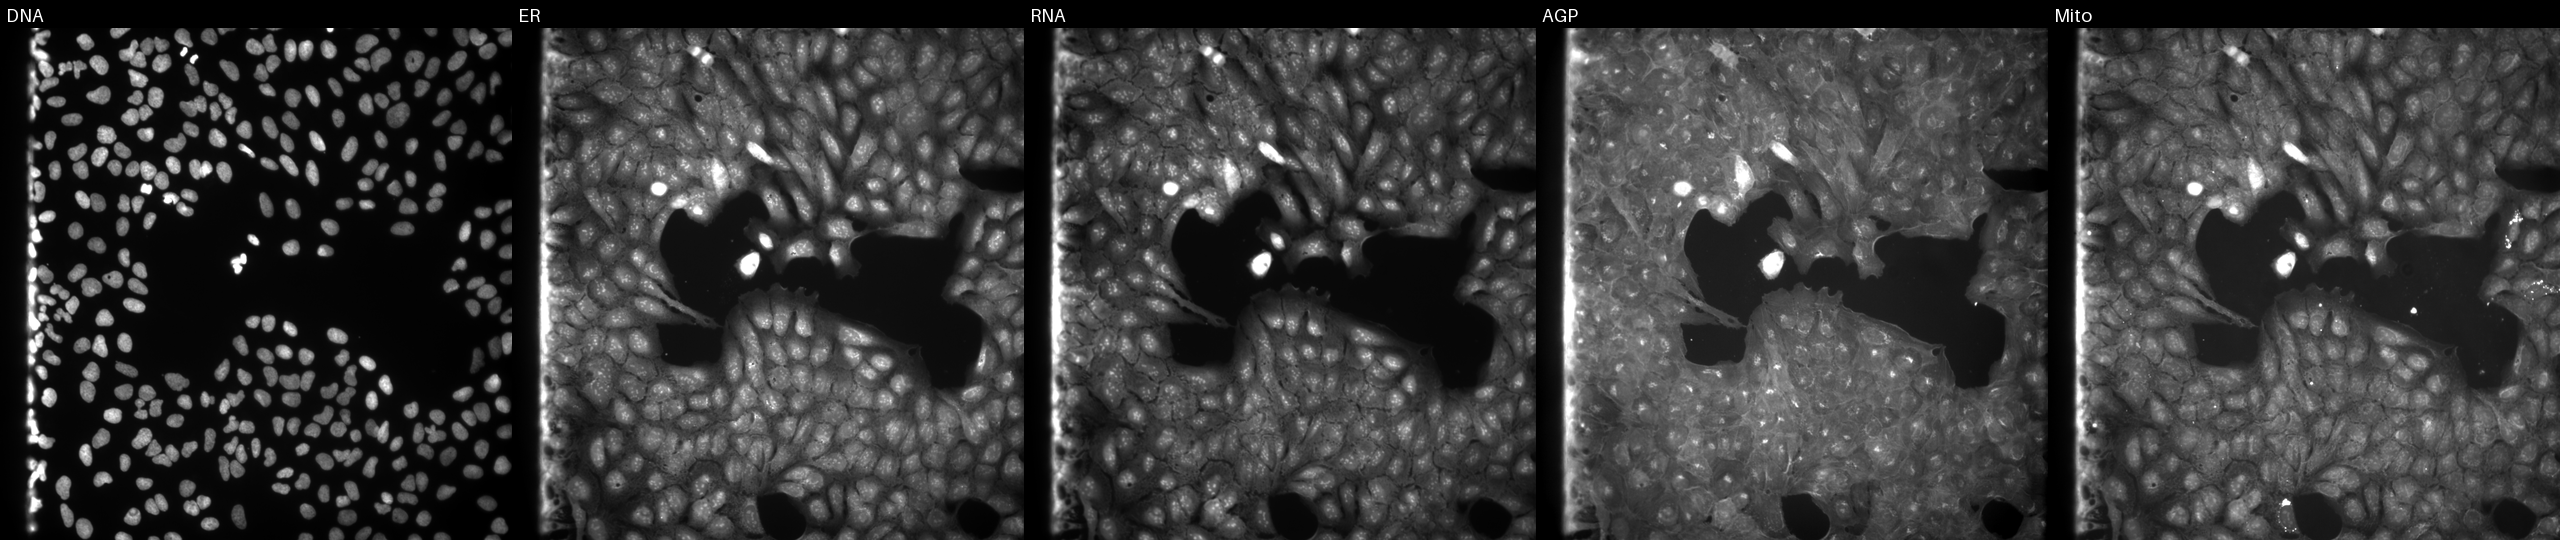
JUMP Cell Painting — COMPOUND plate. U2OS cells treated with a small-molecule compound (InChIKey YPPNRHUDHGTUCZ-UHFFFAOYSA-N). Panels show, left to right, DNA, ER, RNA, AGP, and Mito.